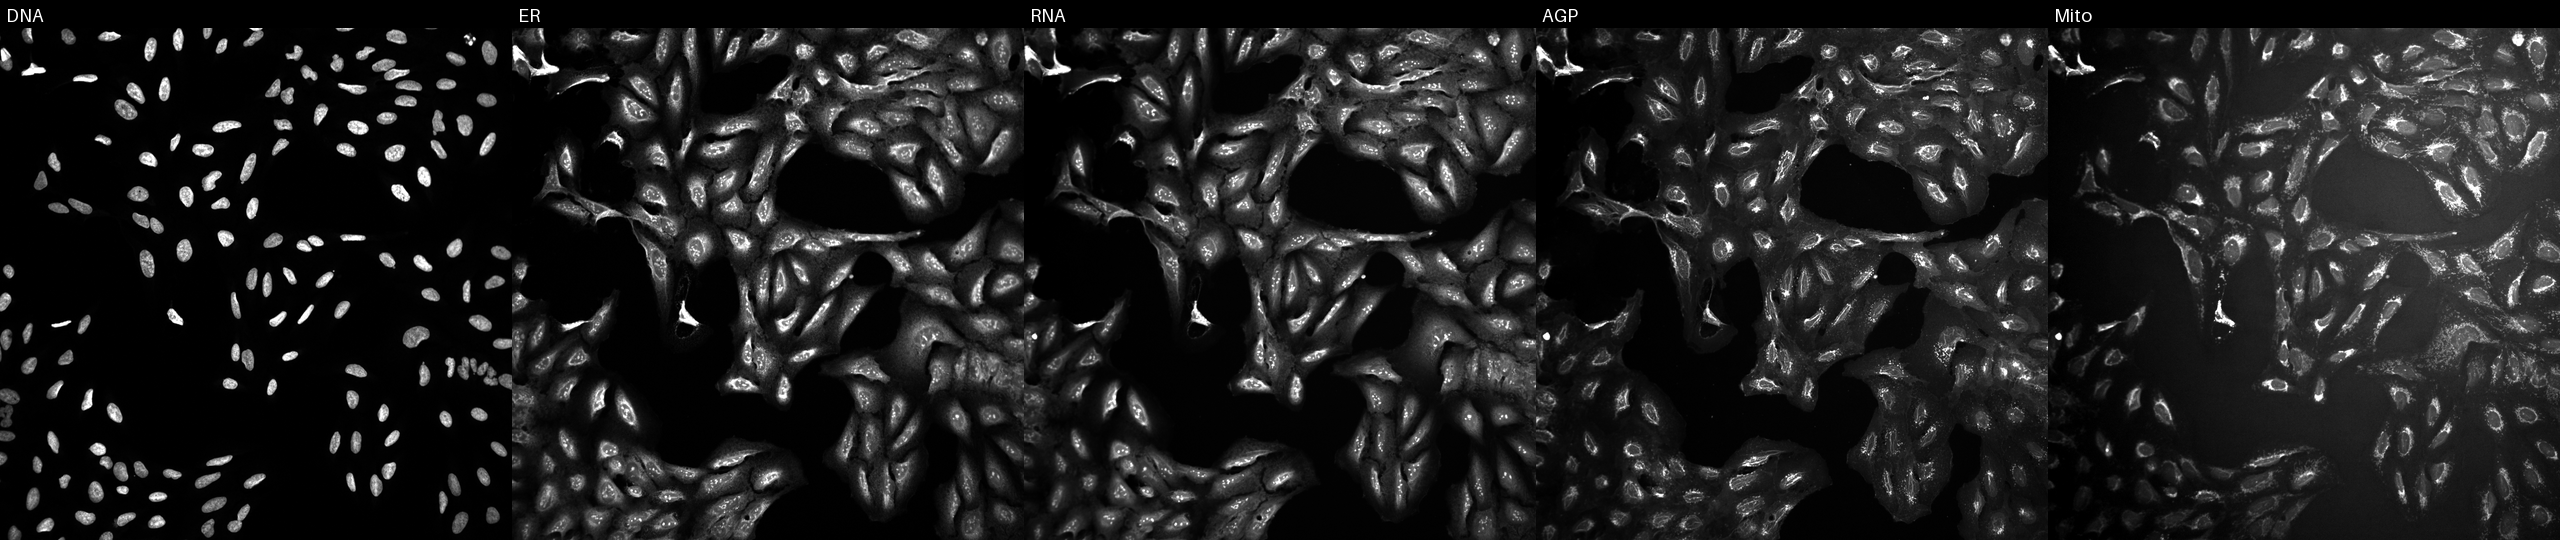
The five panels, left to right, show DNA (nuclei); ER (endoplasmic reticulum); RNA (nucleoli and cytoplasmic RNA); AGP (actin cytoskeleton, Golgi, and plasma membrane); Mito (mitochondria). U2OS osteosarcoma cells treated with a small-molecule compound (JUMP id JCP2022_029186). Cell Painting assay, JUMP-CP dataset. Source 10, plate Dest210803-153958, well I23.